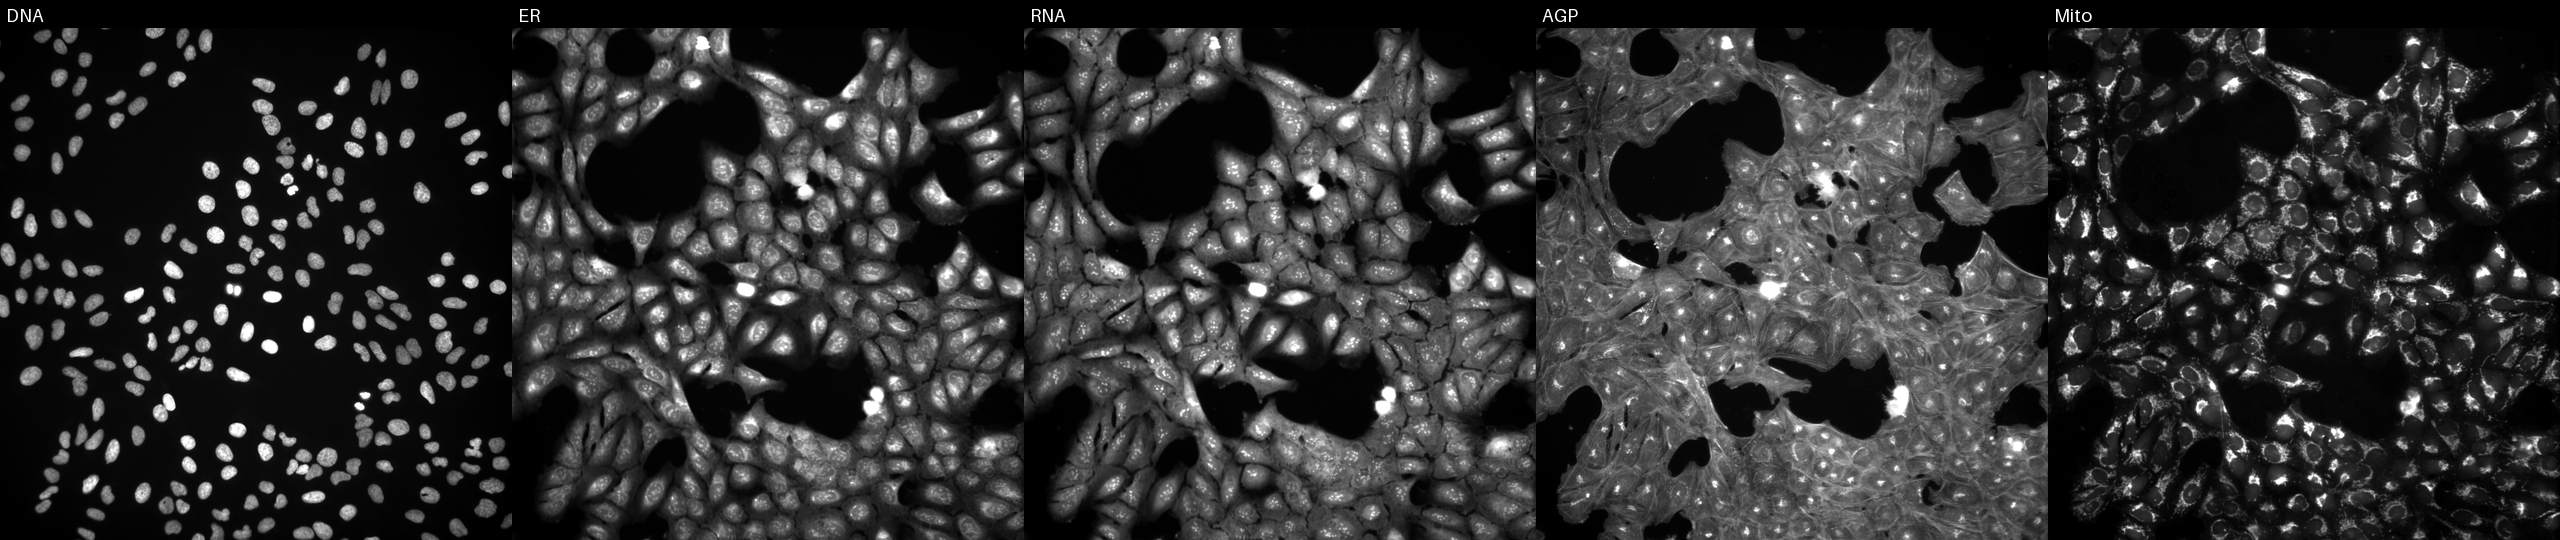
From left to right: DNA (nuclei); ER (endoplasmic reticulum); RNA (nucleoli and cytoplasmic RNA); AGP (actin cytoskeleton, Golgi, and plasma membrane); Mito (mitochondria). U2OS osteosarcoma cells exposed to a small-molecule compound (InChIKey PYNXFZCZUAOOQC-UHFFFAOYSA-N). Cell Painting assay, JUMP-CP dataset.